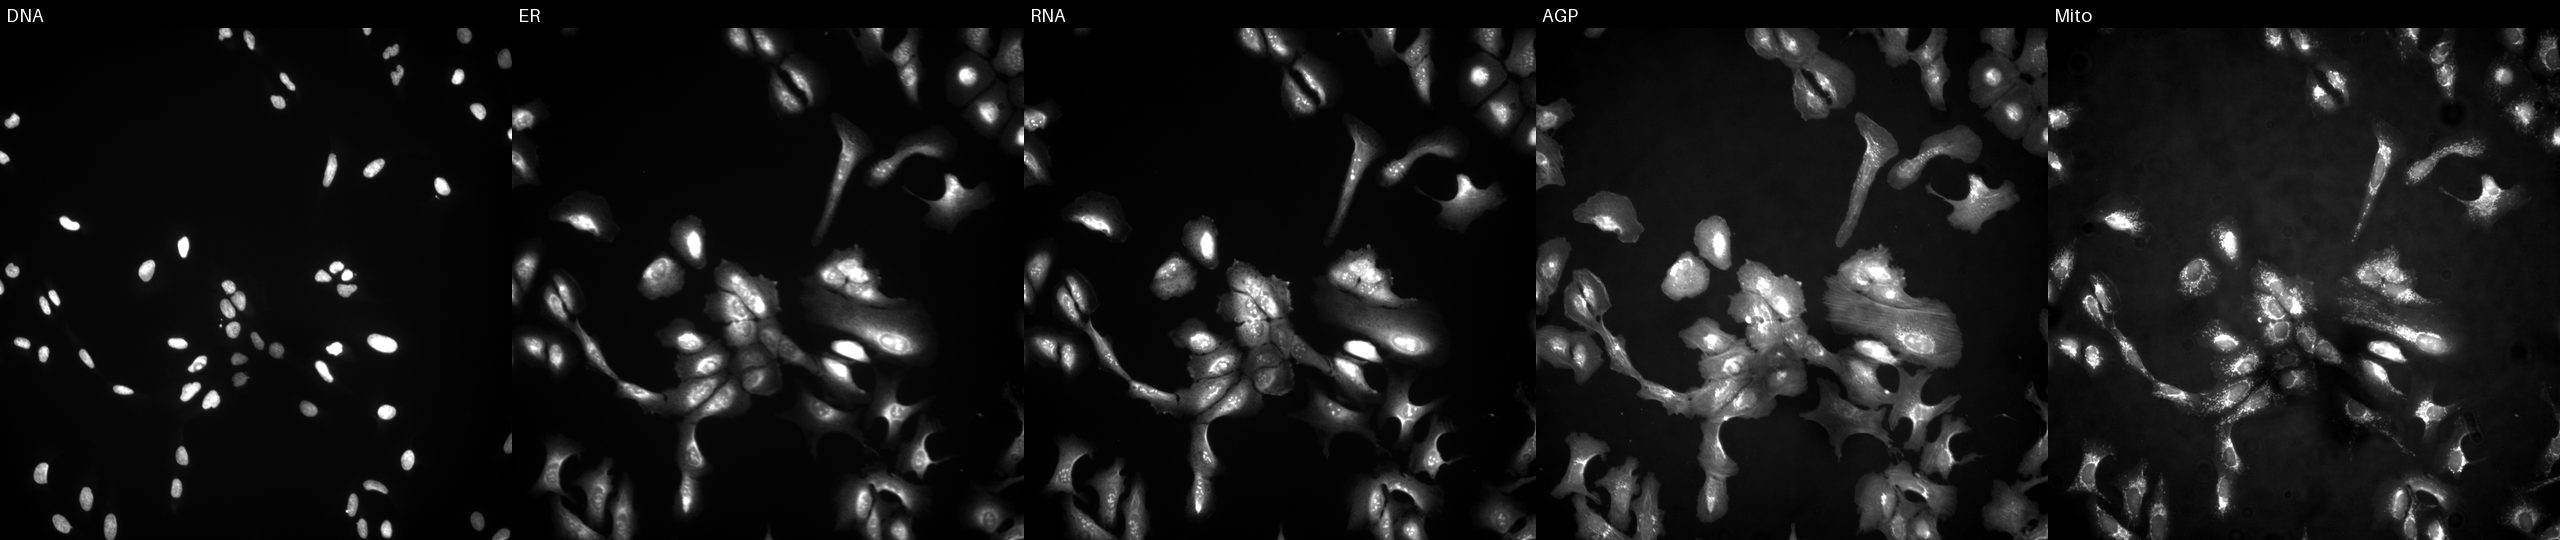
U2OS cells, Cell Painting assay, with TMEM196 overexpressed (ORF). Panels show, left to right, Hoechst 33342, concanavalin A, SYTO 14, phalloidin and WGA, MitoTracker. Each panel is percentile-stretched 16-bit fluorescence. Source 4, plate BR00124790, well M07.